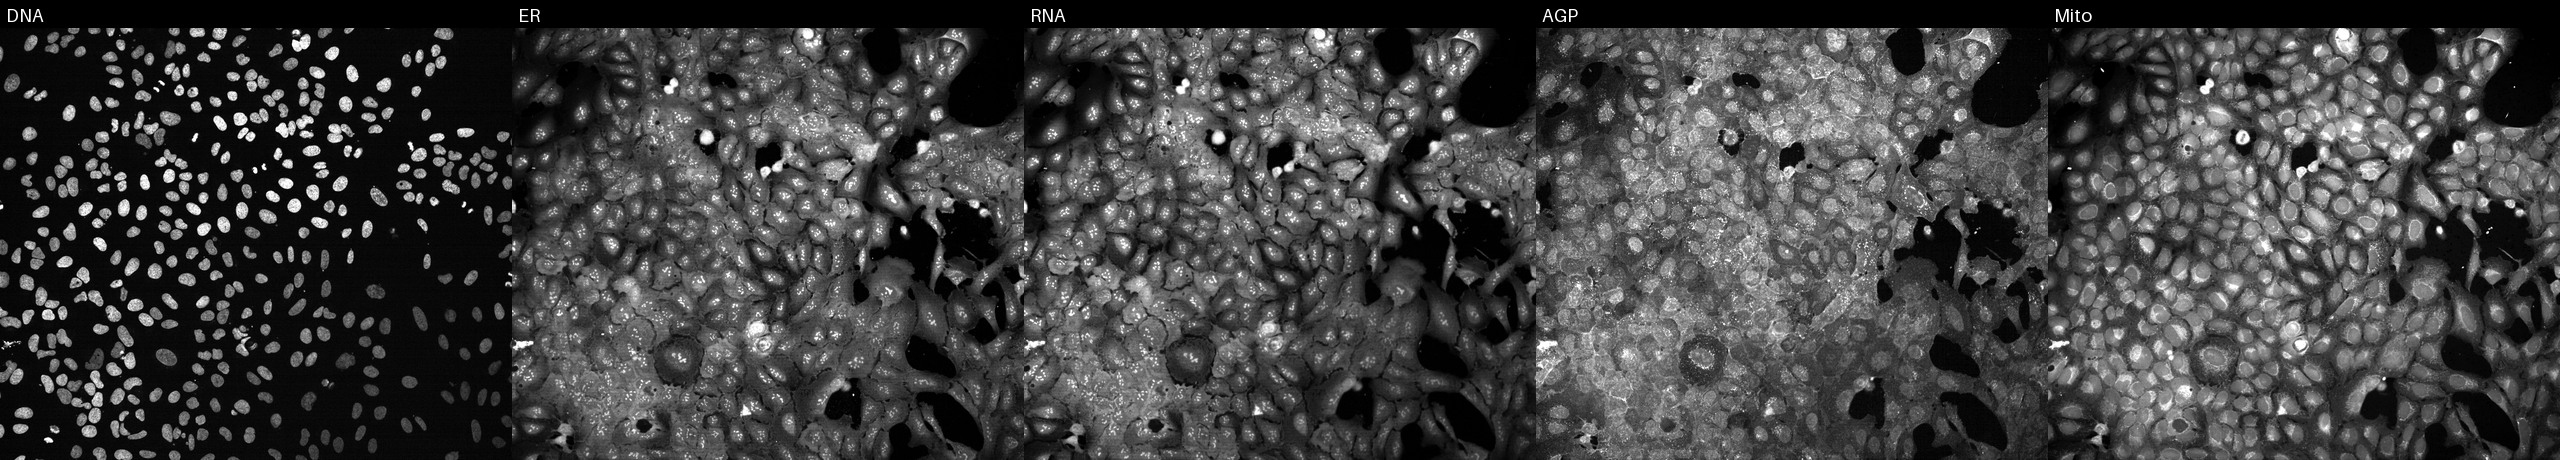
High-content fluorescence microscopy (Cell Painting). Cell line: U2OS. Perturbation: following CRISPR knockout of GOT1. From left to right: Hoechst 33342, concanavalin A, SYTO 14, phalloidin and WGA, MitoTracker. Source 13, plate CP-CC9-R1-01, well K18.